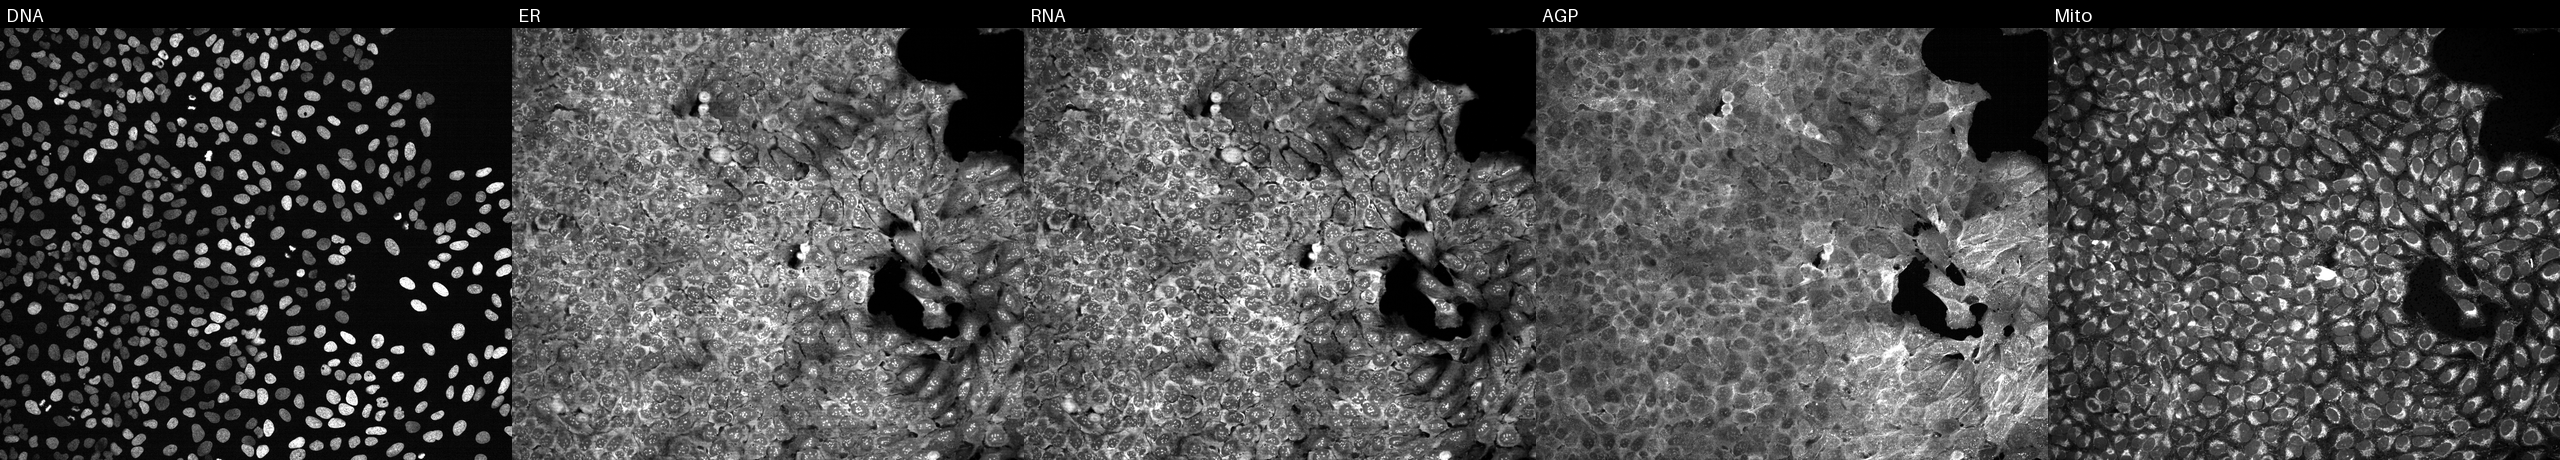
High-content fluorescence microscopy (Cell Painting). Cell line: U2OS. Perturbation: treated with dexamethasone (positive-control compound) (JUMP id JCP2022_025848). Panels show, left to right, DNA, ER, RNA, AGP, and Mito.